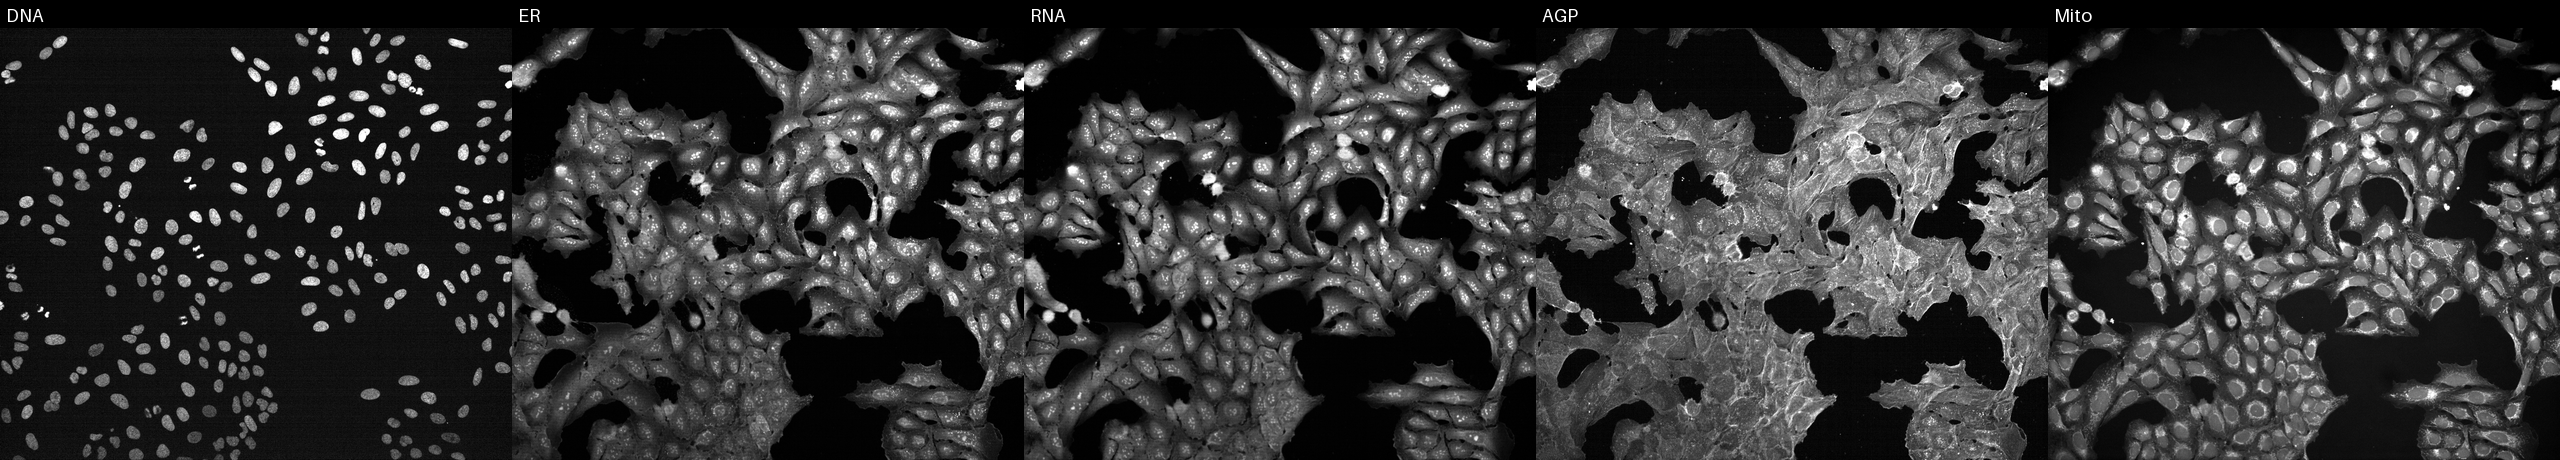
This image strip shows the five Cell Painting channels for a single field of U2OS cells treated with a small-molecule compound (InChIKey ZESFDAKNYJQYKO-UHFFFAOYSA-N) [SMILES: N#Cc1ccc(-c2ccc(S(=O)(=O)N=c3cccc(N)[nH]3)cc2)cc1]. The five panels, left to right, show DNA (nuclei); ER (endoplasmic reticulum); RNA (nucleoli and cytoplasmic RNA); AGP (actin cytoskeleton, Golgi, and plasma membrane); Mito (mitochondria). Source 7, plate CP2-SC1-25, well P15.